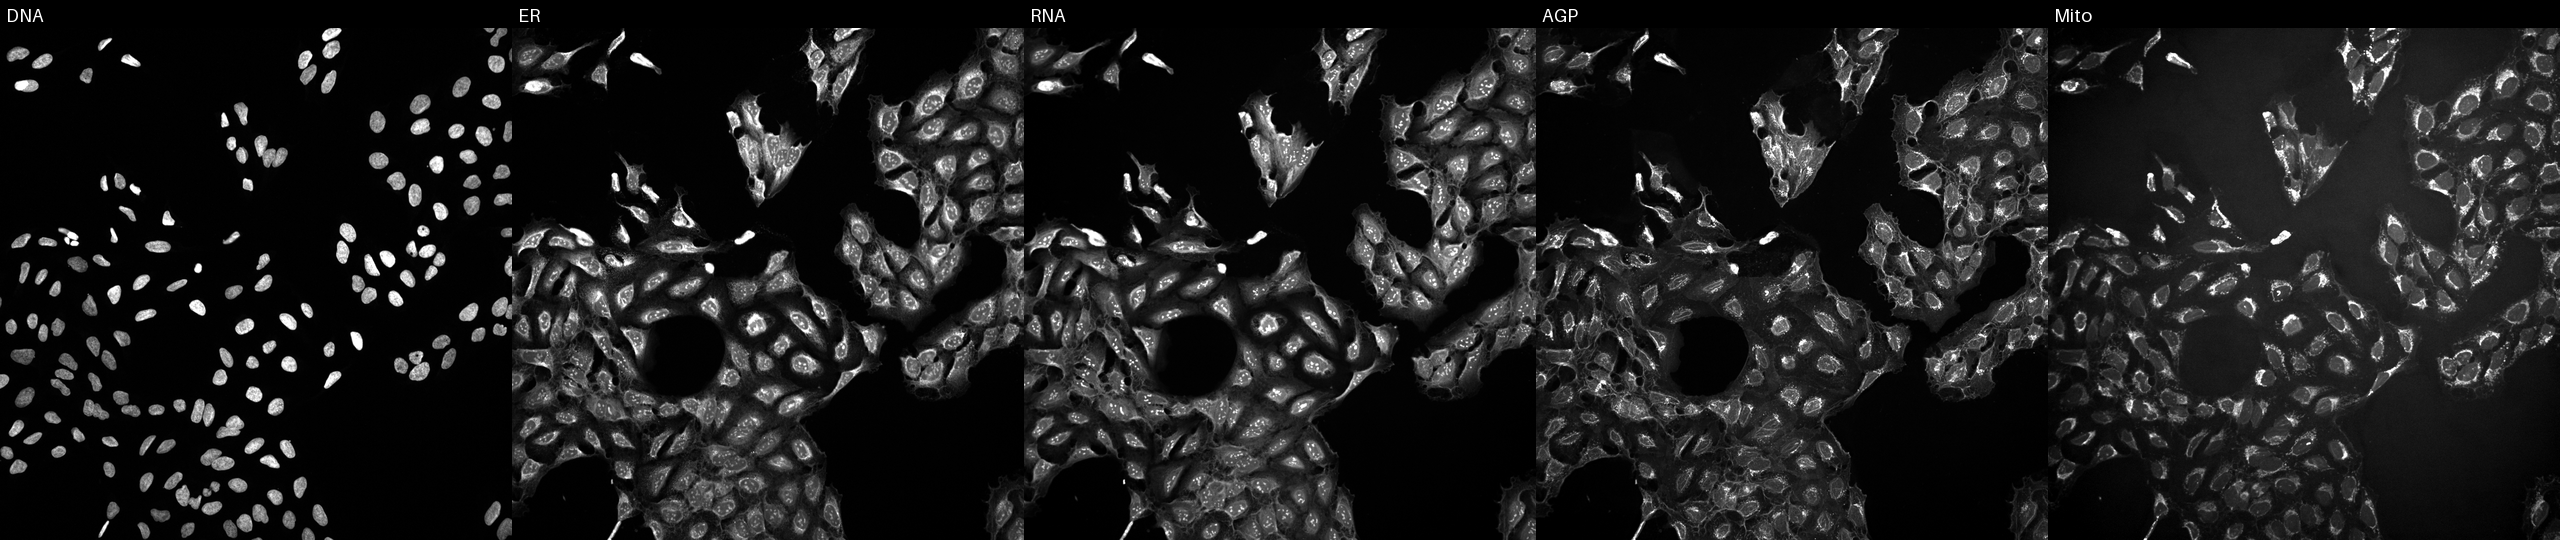
Five-channel Cell Painting image of U2OS cells treated with a small-molecule compound (InChIKey UPWGQKDVAURUGE-UHFFFAOYSA-N). Channels (left→right): DNA (nuclei); ER (endoplasmic reticulum); RNA (nucleoli and cytoplasmic RNA); AGP (actin cytoskeleton, Golgi, and plasma membrane); Mito (mitochondria). Source 10, plate Dest210803-153958, well P14.